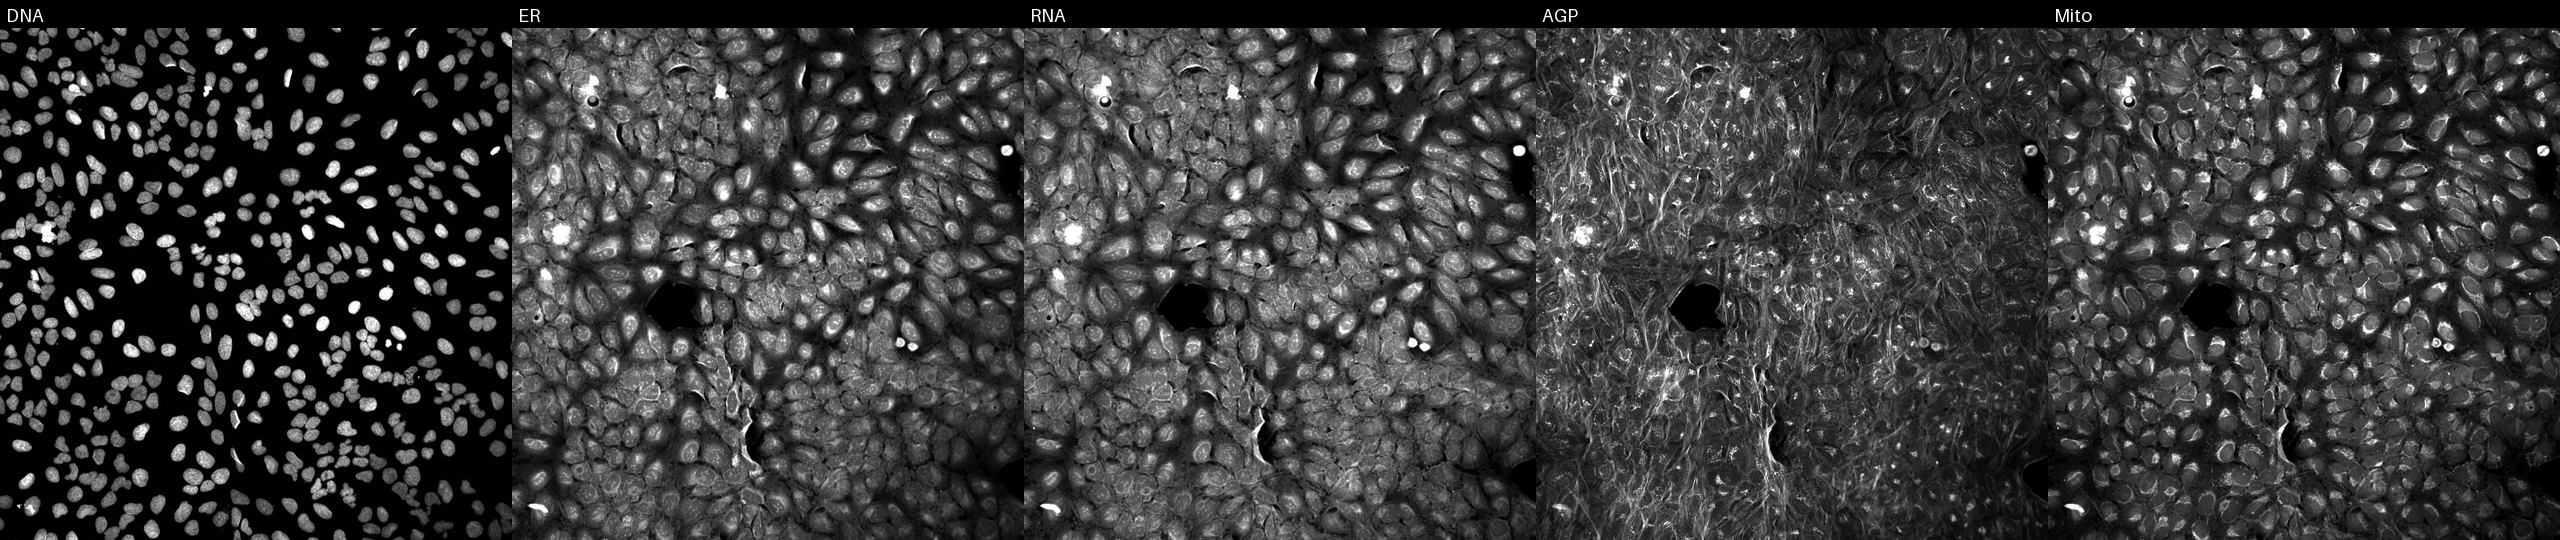
The five panels, left to right, show DNA, ER, RNA, AGP, and Mito. U2OS osteosarcoma cells exposed to DMSO alone as a negative control. Cell Painting assay, JUMP-CP dataset. Source 5, plate APTJUM105, well L23.